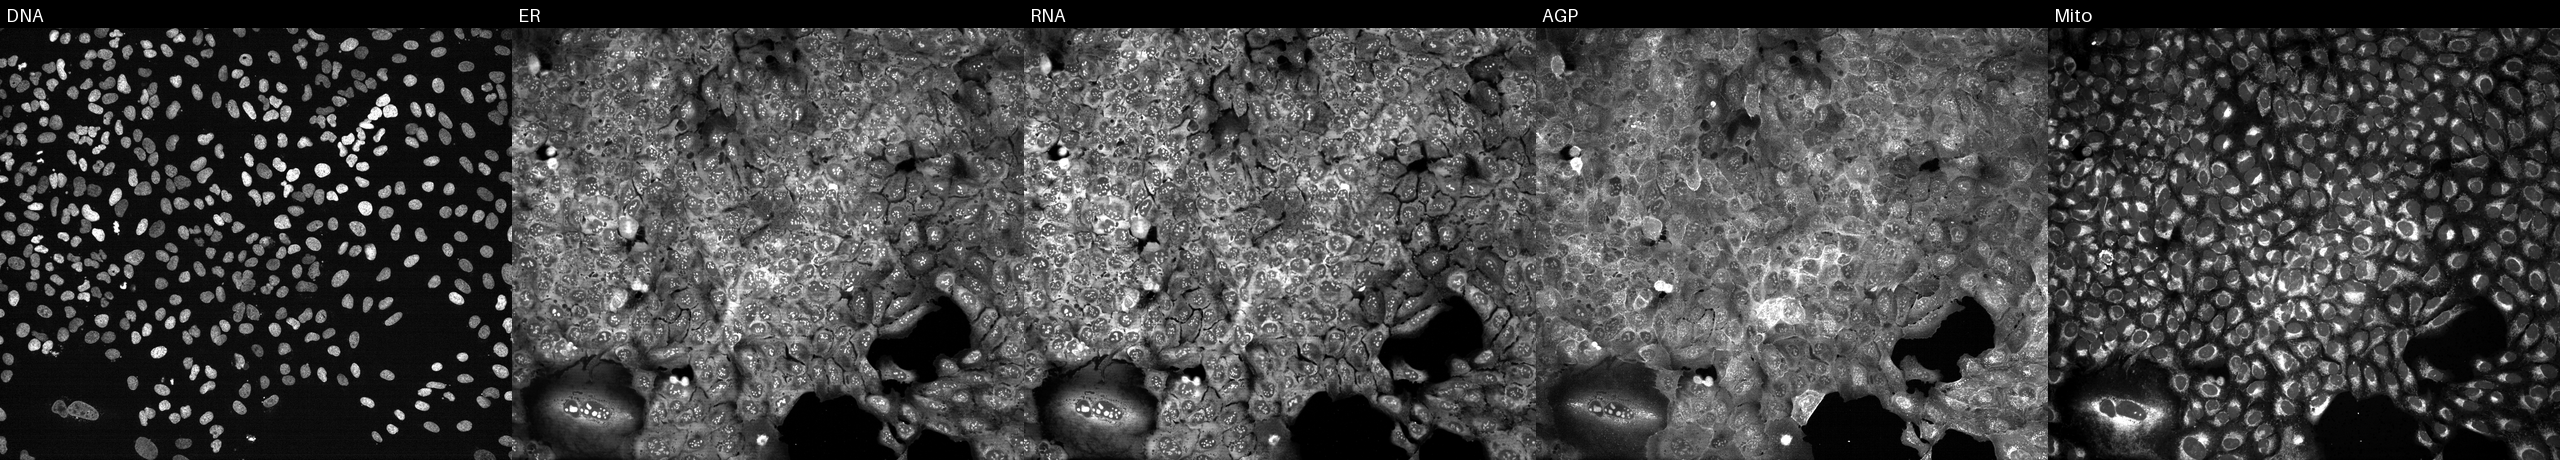
U2OS cells, Cell Painting assay, with HYAL2 knocked out by CRISPR. From left to right: DNA, ER, RNA, AGP, and Mito. Each panel is percentile-stretched 16-bit fluorescence. Source 13, plate CP-CC9-R4-04, well D16.